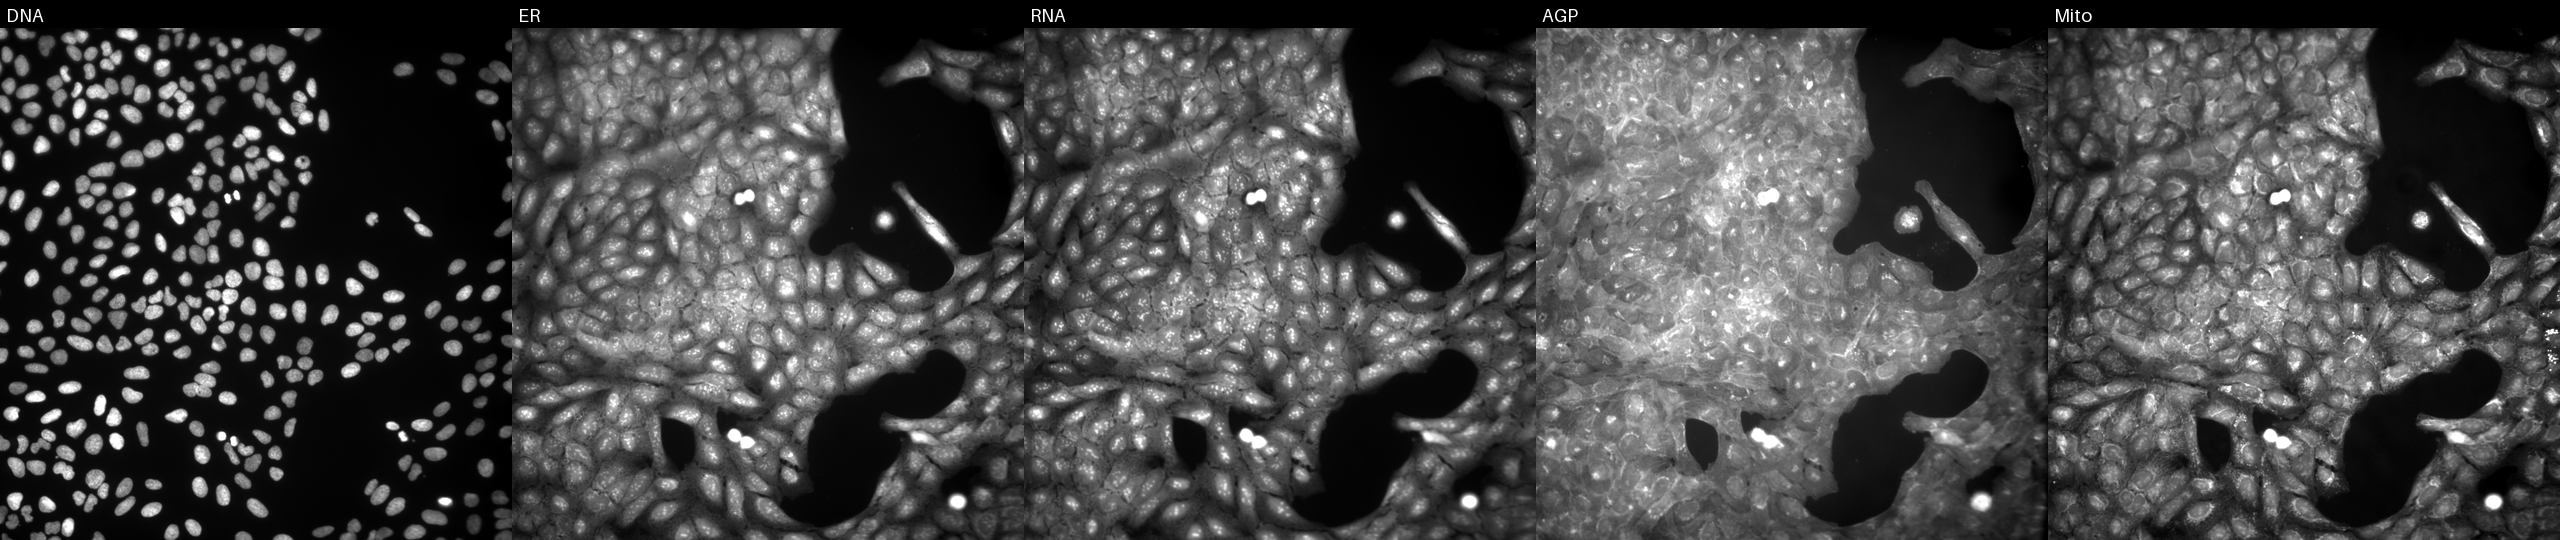
High-content fluorescence microscopy (Cell Painting). Cell line: U2OS. Perturbation: perturbed with a small-molecule compound (InChIKey VWOJESZFVONLRW-UHFFFAOYSA-N). Panels show, left to right, DNA (nuclei); ER (endoplasmic reticulum); RNA (nucleoli and cytoplasmic RNA); AGP (actin cytoskeleton, Golgi, and plasma membrane); Mito (mitochondria). Source 9, plate GR00003381, well Y38.